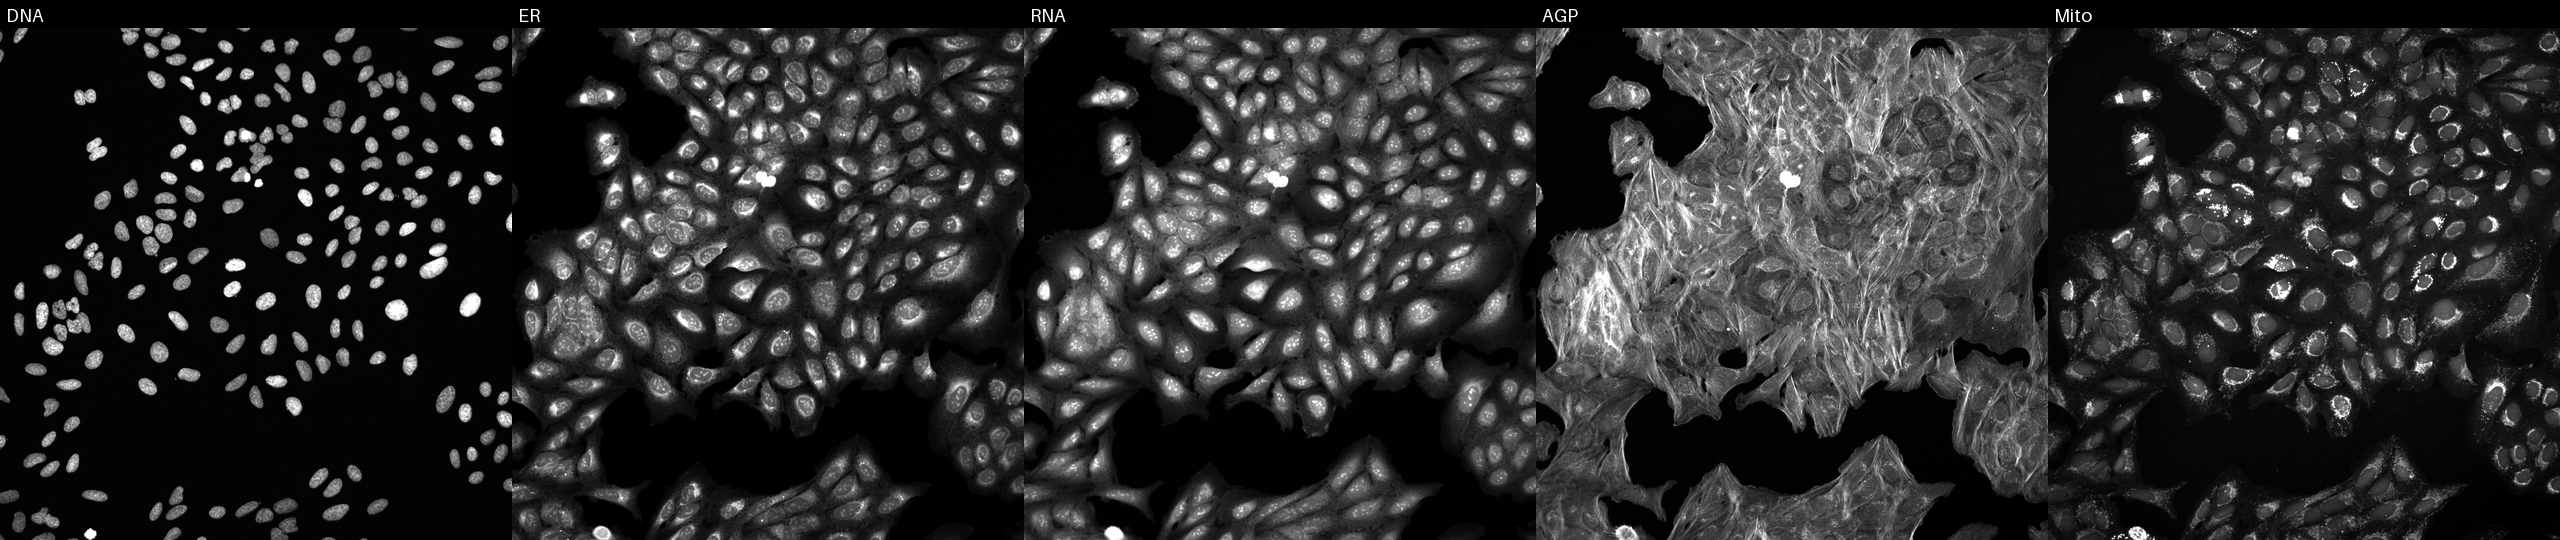
High-content fluorescence microscopy (Cell Painting). Cell line: U2OS. Perturbation: treated with a small-molecule compound (InChIKey FFABCELUKLFYIU-UHFFFAOYSA-N). Channels (left→right): Hoechst 33342, concanavalin A, SYTO 14, phalloidin and WGA, MitoTracker.